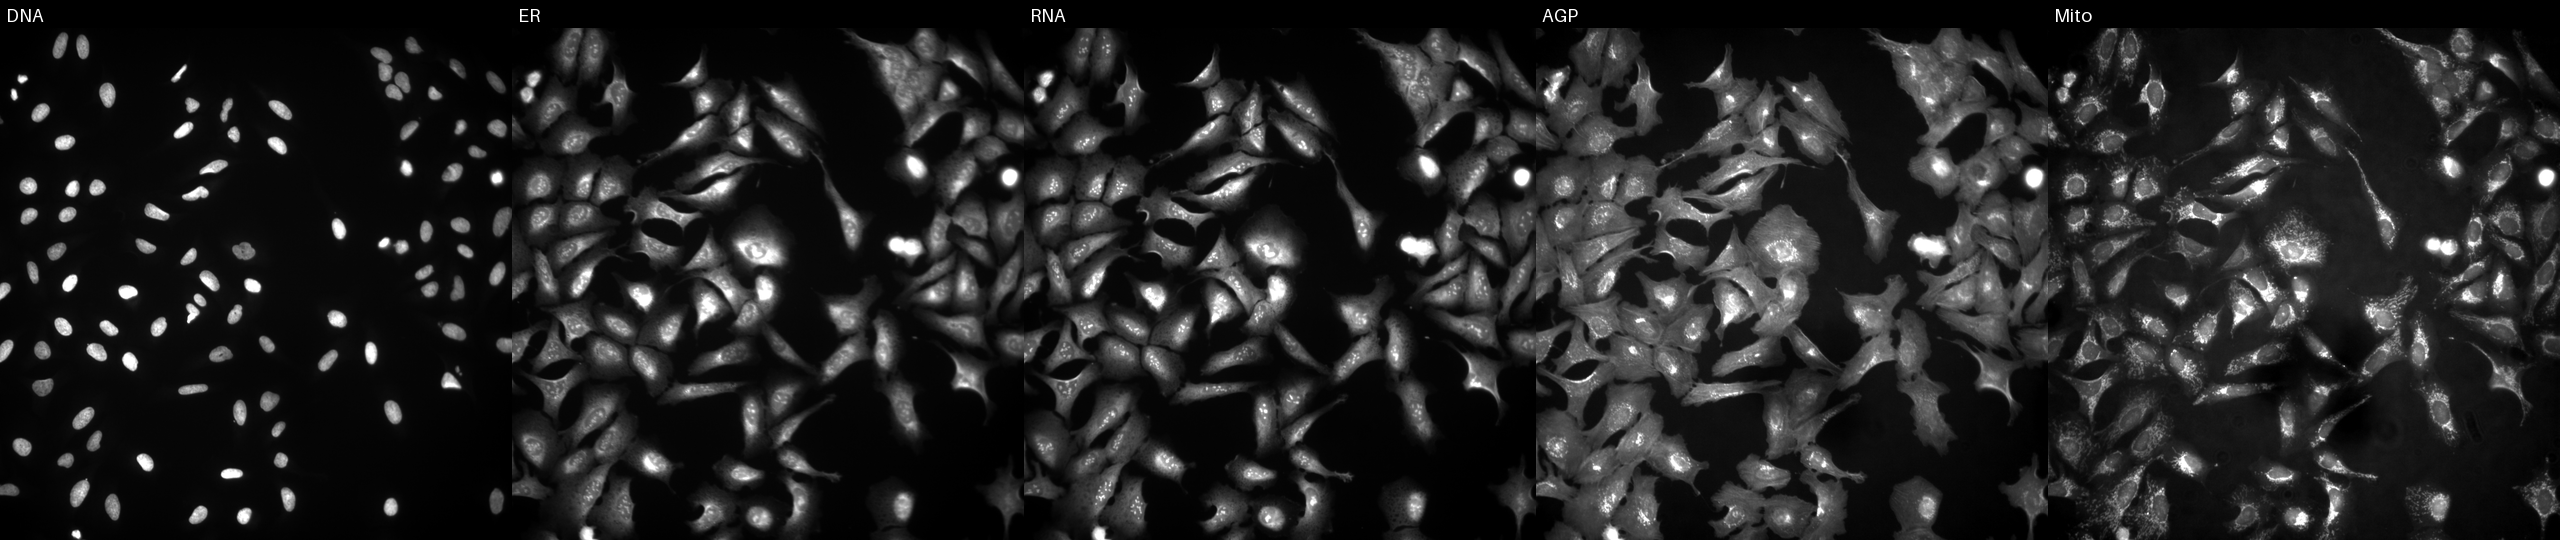
U2OS cells, Cell Painting assay, overexpressing ADAM33 via ORF transduction (JUMP id JCP2022_911837). From left to right: Hoechst 33342, concanavalin A, SYTO 14, phalloidin and WGA, MitoTracker. Each panel is percentile-stretched 16-bit fluorescence.